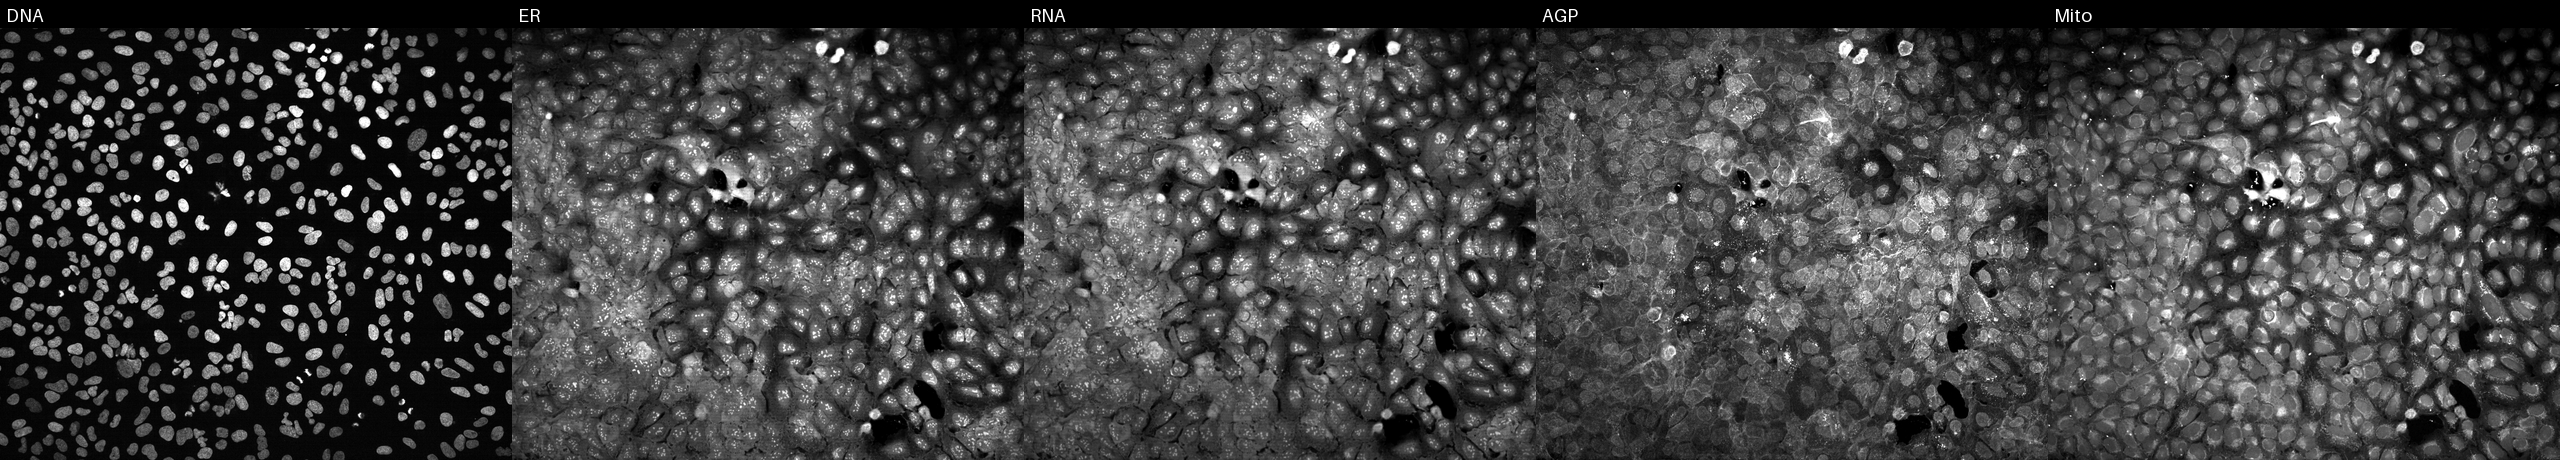
U2OS cells, Cell Painting assay, with ARHGEF7 knocked out by CRISPR (JUMP id JCP2022_800573). The five panels, left to right, show Hoechst 33342, concanavalin A, SYTO 14, phalloidin and WGA, MitoTracker. Each panel is percentile-stretched 16-bit fluorescence.